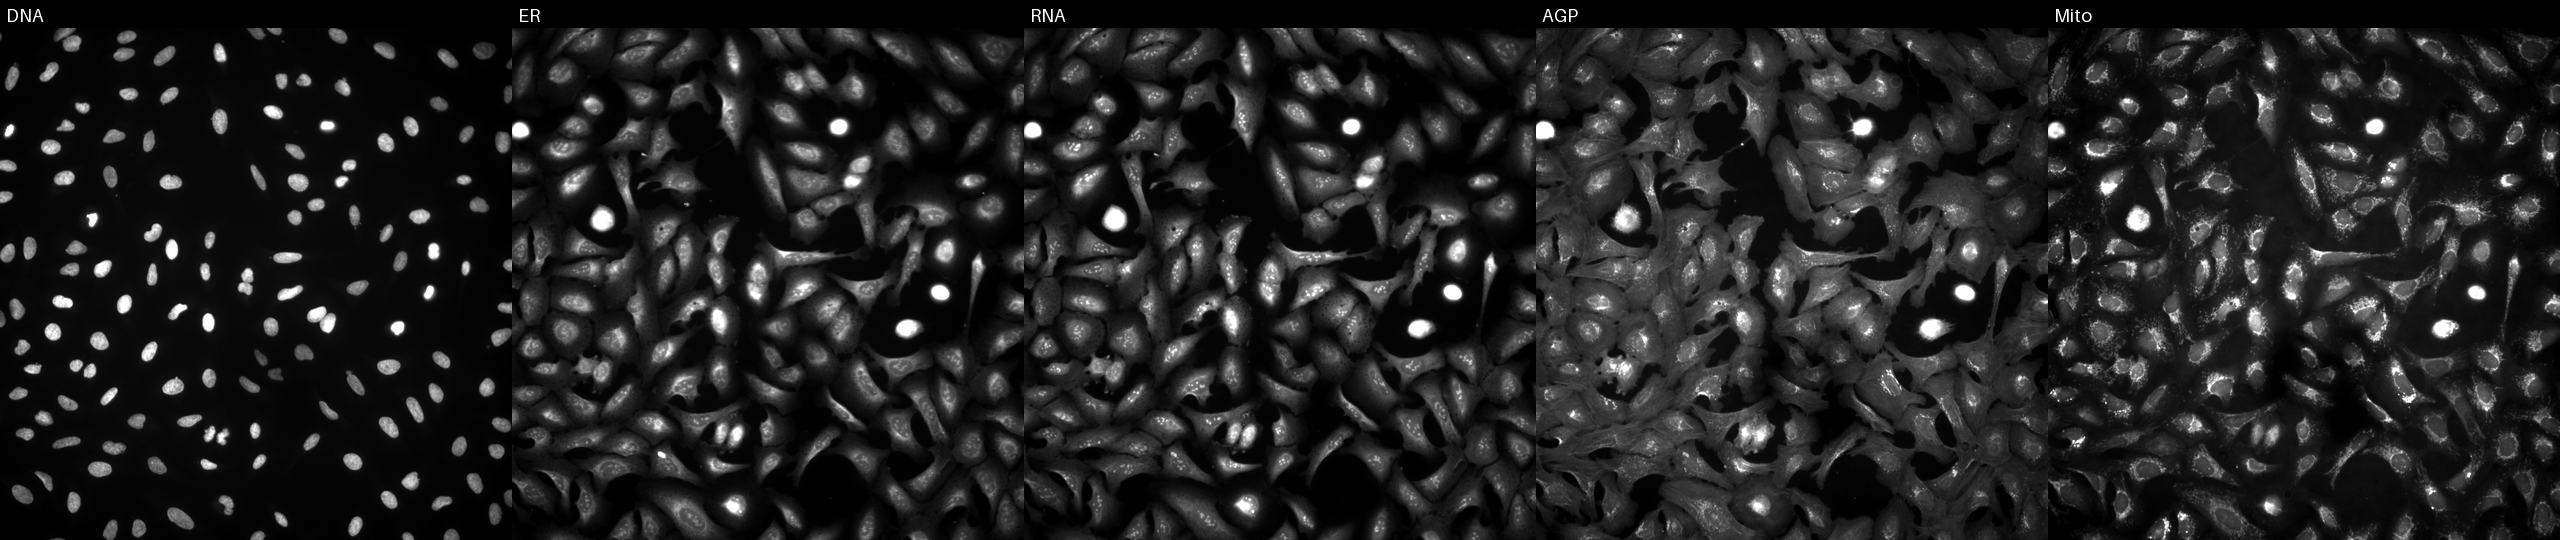
This image strip shows the five Cell Painting channels for a single field of U2OS cells transduced with an ORF construct for C1orf146 (JUMP id JCP2022_905227). Panels show, left to right, DNA (nuclei); ER (endoplasmic reticulum); RNA (nucleoli and cytoplasmic RNA); AGP (actin cytoskeleton, Golgi, and plasma membrane); Mito (mitochondria).